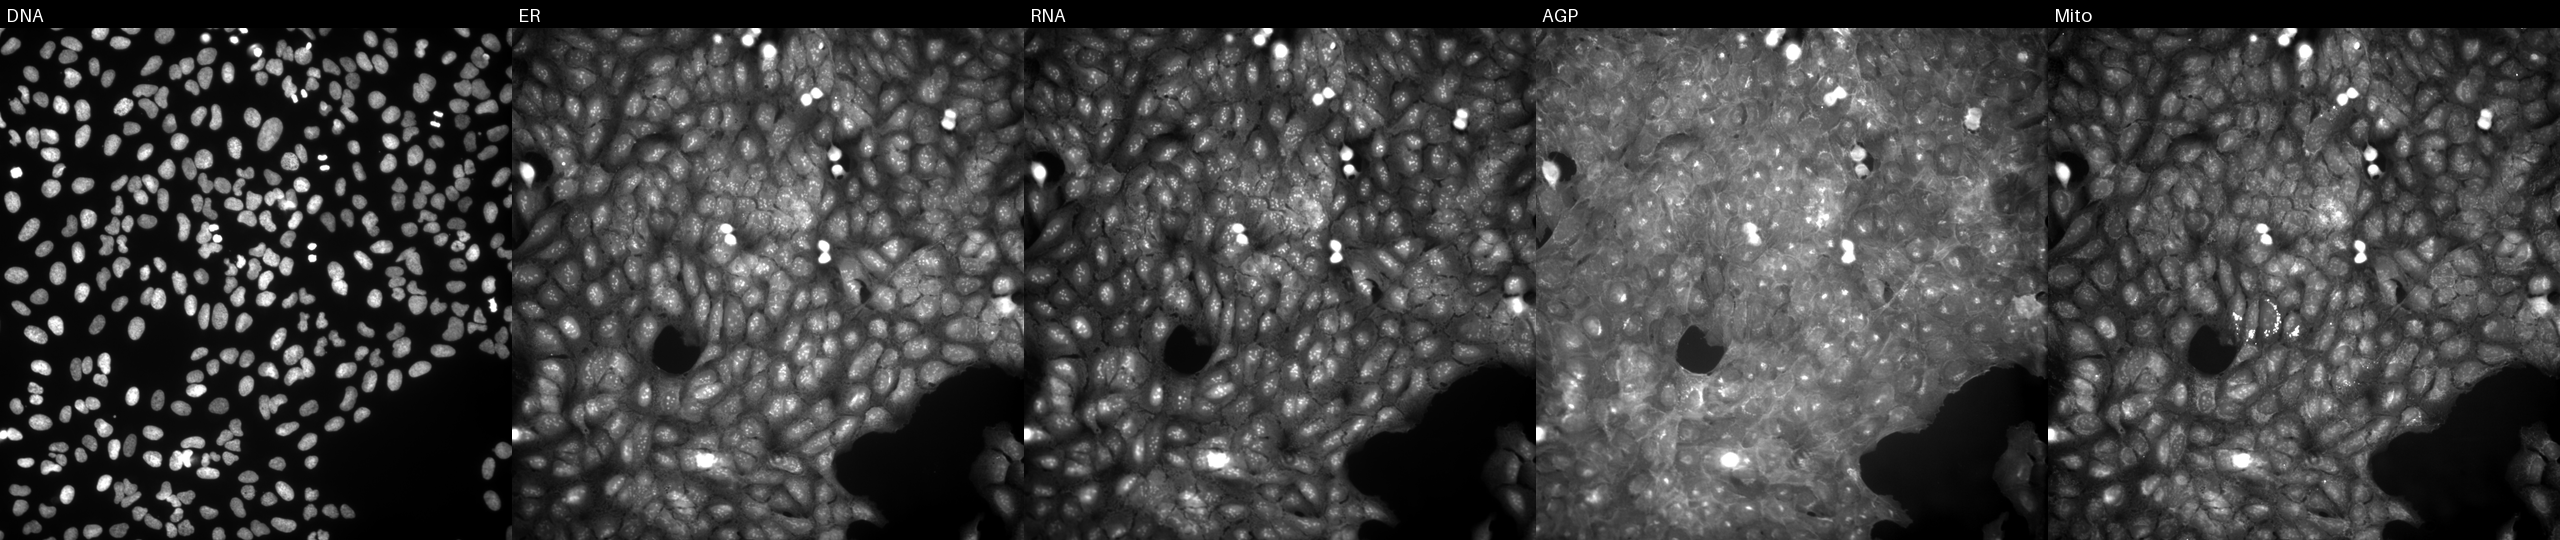
From left to right: DNA, ER, RNA, AGP, and Mito. U2OS osteosarcoma cells perturbed with a small-molecule compound [SMILES: COc1ccc(C2=NN(S(C)(=O)=O)C(c3ccccc3OC)C2)cc1]. Cell Painting assay, JUMP-CP dataset. Source 9, plate GR00003381, well S22.